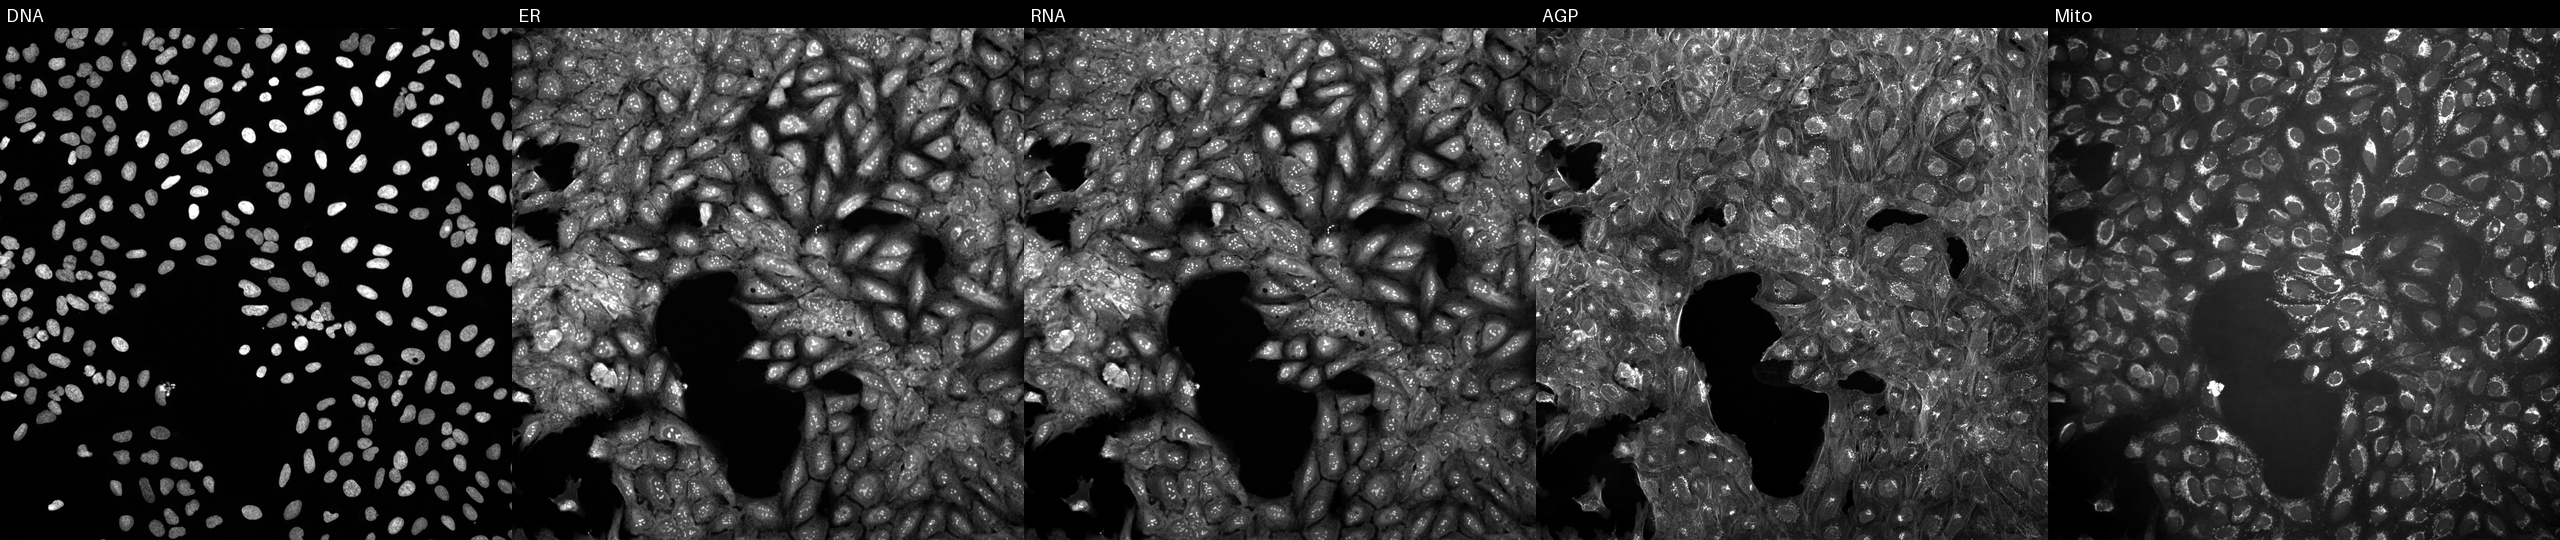
This image strip shows the five Cell Painting channels for a single field of U2OS cells perturbed with a small-molecule compound [SMILES: Cn1cc(-c2ncccc2CNC(=O)CCc2ccc(C#N)cc2)cn1] (JUMP id JCP2022_079671). The five panels, left to right, show Hoechst 33342, concanavalin A, SYTO 14, phalloidin and WGA, MitoTracker.